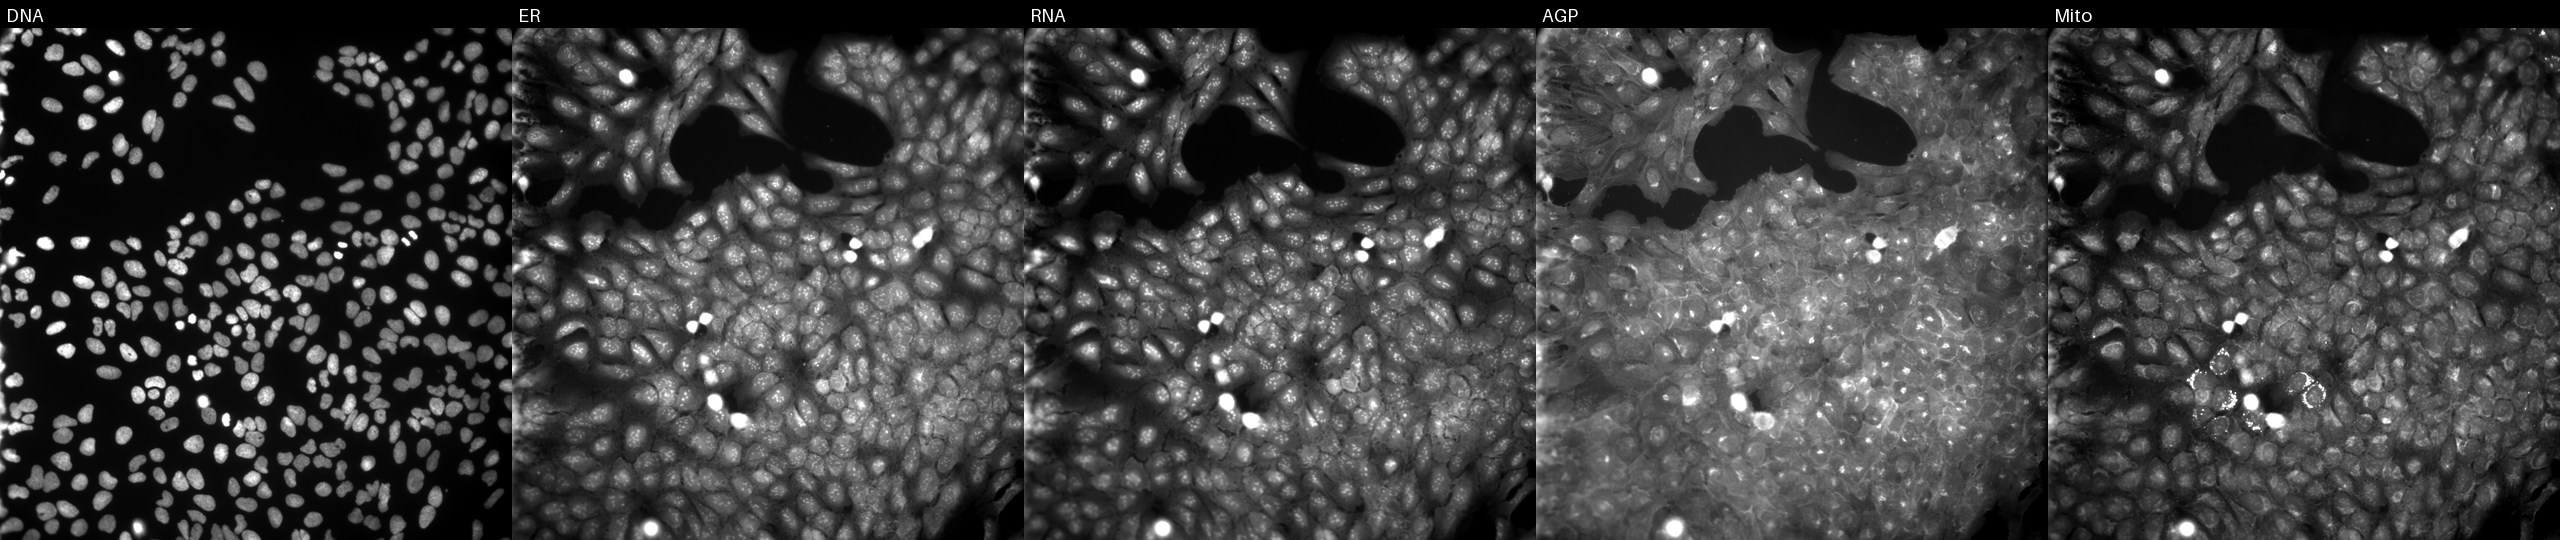
Five-channel Cell Painting image of U2OS cells perturbed with a small-molecule compound (InChIKey OXUCHEXFCAXUIP-UHFFFAOYSA-N) (JUMP id JCP2022_066835). Panels show, left to right, DNA, ER, RNA, AGP, and Mito.